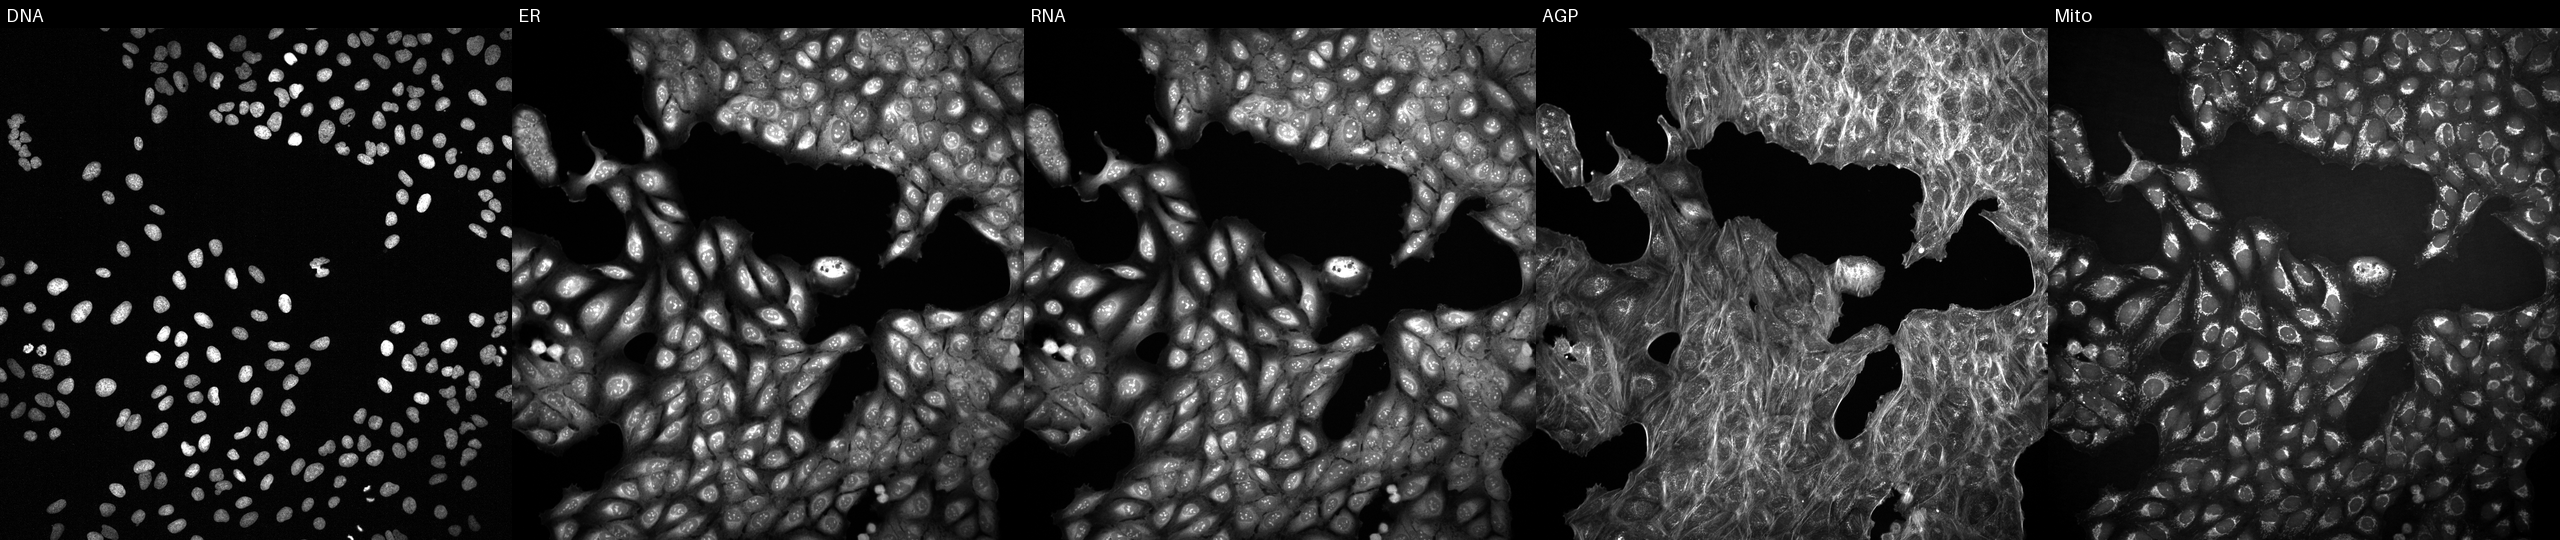
U2OS cells, Cell Painting assay, with an unidentified perturbation (not annotated in JUMP metadata). From left to right: DNA (nuclei); ER (endoplasmic reticulum); RNA (nucleoli and cytoplasmic RNA); AGP (actin cytoskeleton, Golgi, and plasma membrane); Mito (mitochondria). Each panel is percentile-stretched 16-bit fluorescence. Source 2, plate 1053601763, well H22.